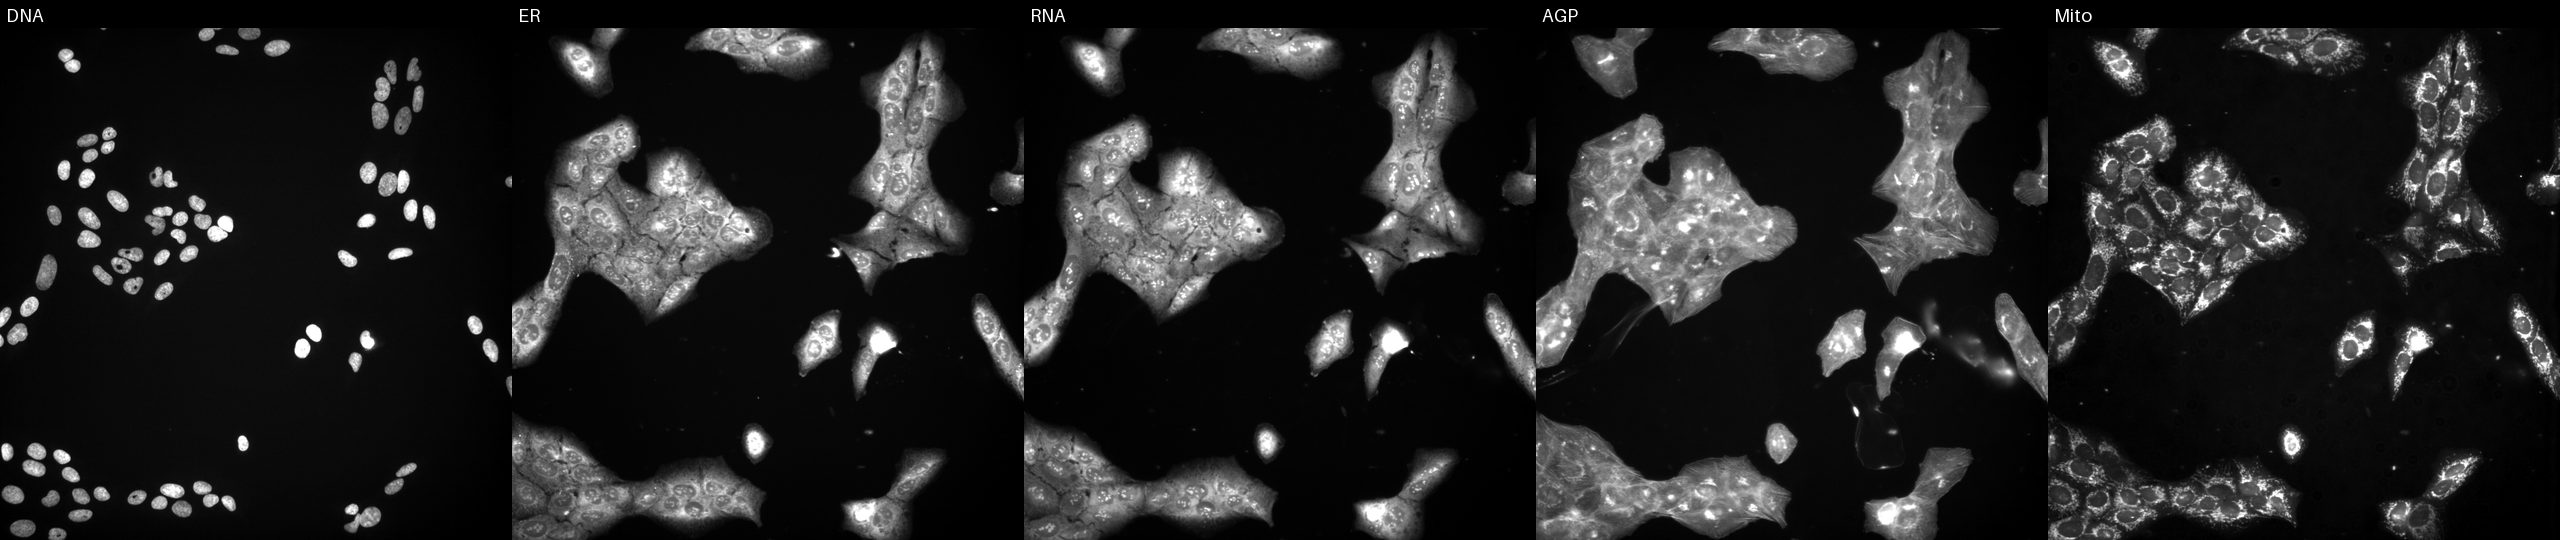
This image strip shows the five Cell Painting channels for a single field of U2OS cells exposed to a small-molecule compound (InChIKey NLYPBWUXDFDDBB-UHFFFAOYSA-N). The five panels, left to right, show DNA (nuclei); ER (endoplasmic reticulum); RNA (nucleoli and cytoplasmic RNA); AGP (actin cytoskeleton, Golgi, and plasma membrane); Mito (mitochondria). Source 3, plate BR5867b3, well M16.